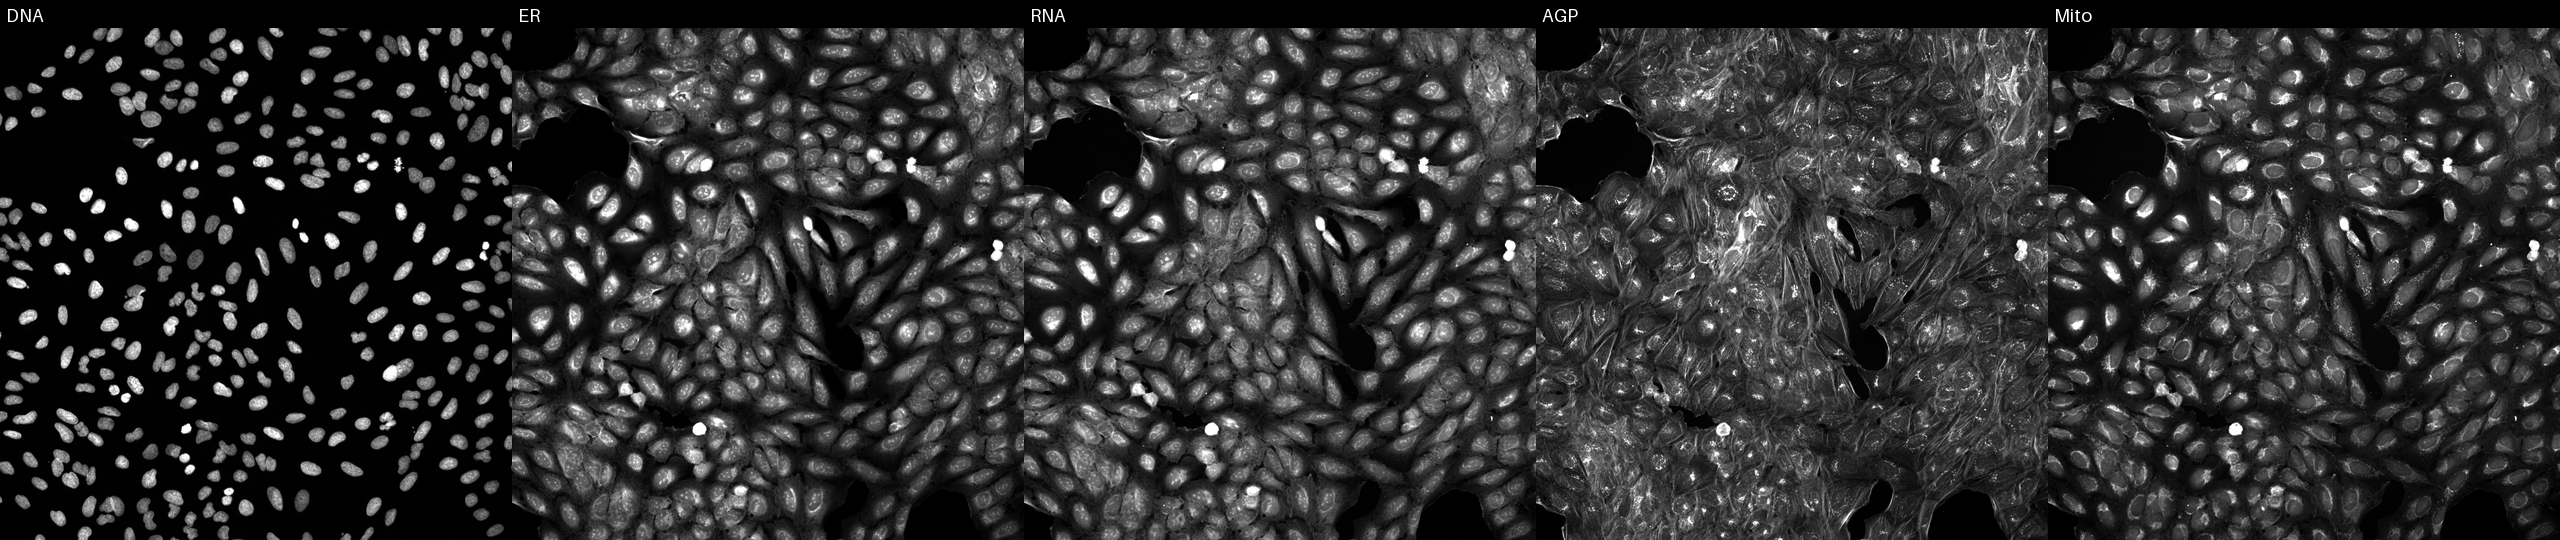
Five-channel Cell Painting image of U2OS cells treated with a small-molecule compound (JUMP id JCP2022_014768). From left to right: DNA (nuclei); ER (endoplasmic reticulum); RNA (nucleoli and cytoplasmic RNA); AGP (actin cytoskeleton, Golgi, and plasma membrane); Mito (mitochondria). Source 5, plate APTJUM105, well G03.